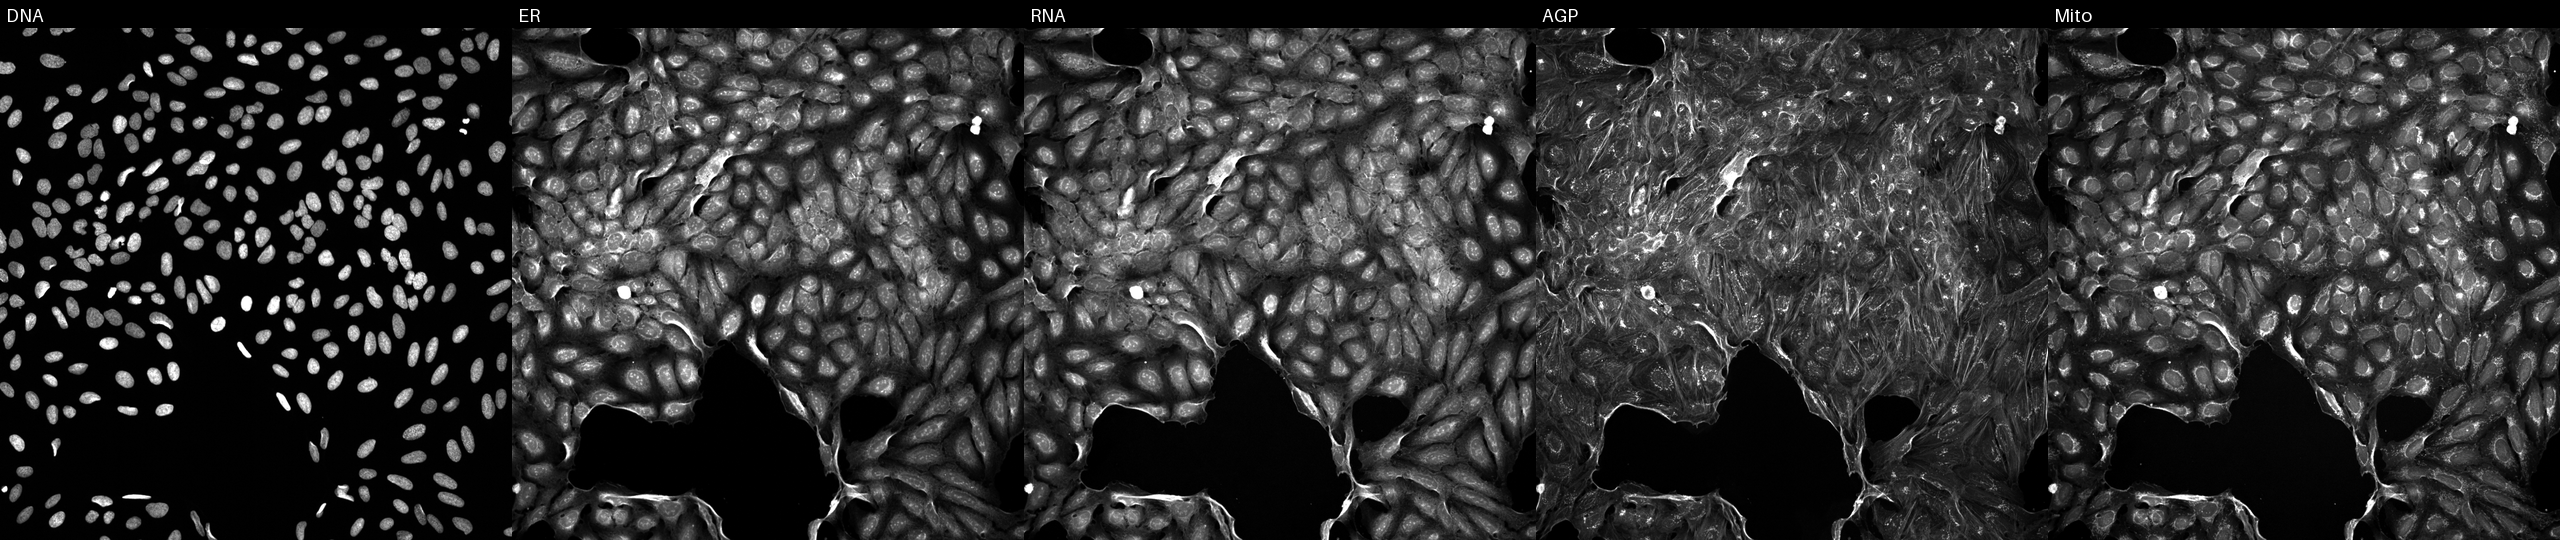
Channels (left→right): DNA (nuclei); ER (endoplasmic reticulum); RNA (nucleoli and cytoplasmic RNA); AGP (actin cytoskeleton, Golgi, and plasma membrane); Mito (mitochondria). U2OS osteosarcoma cells treated with dexamethasone (positive-control compound). Cell Painting assay, JUMP-CP dataset. Source 5, plate APTJUM106, well K01.